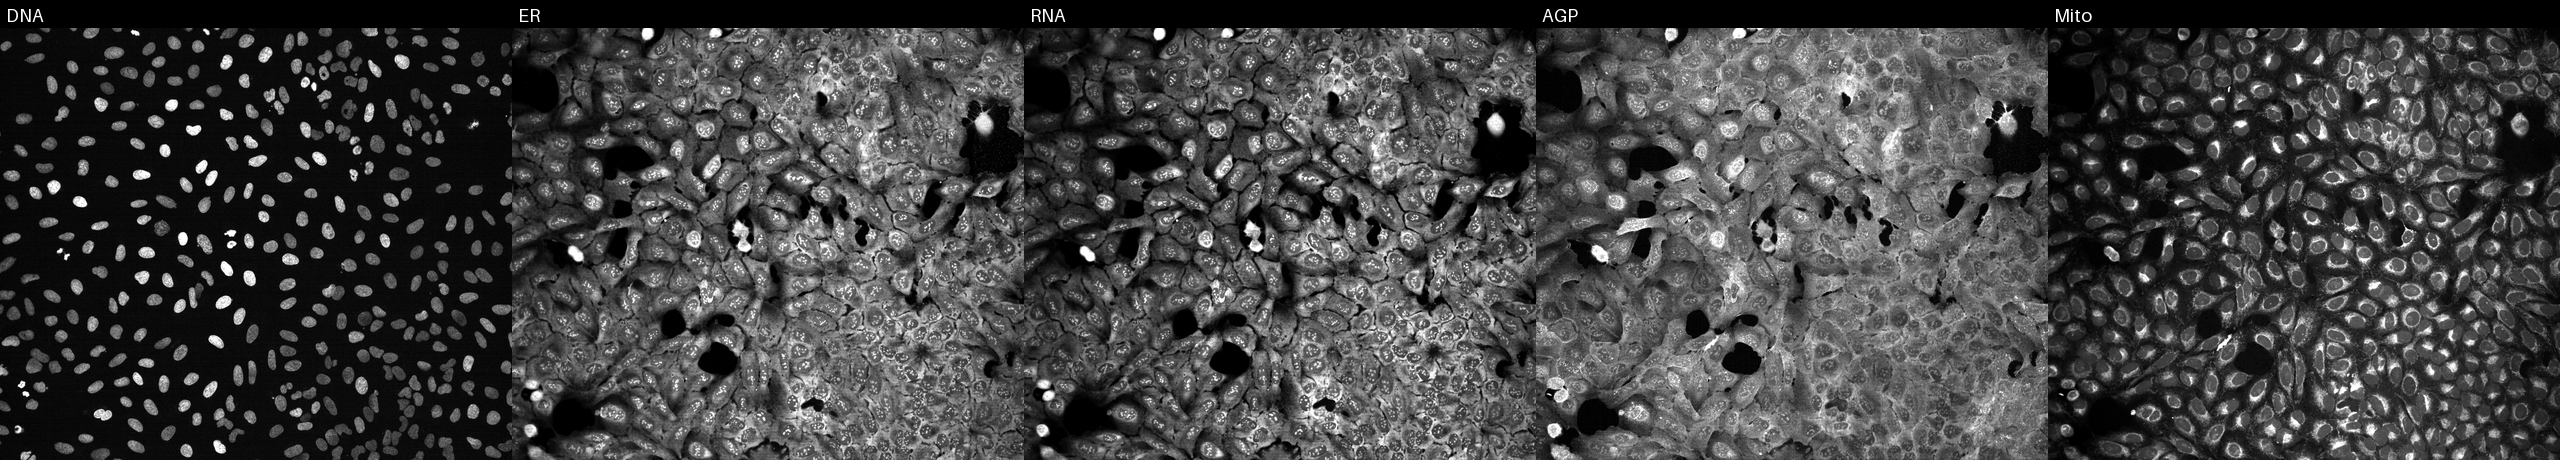
JUMP Cell Painting — CRISPR plate. U2OS cells following CRISPR knockout of GNAI3 (JUMP id JCP2022_802765). Panels show, left to right, DNA, ER, RNA, AGP, and Mito.